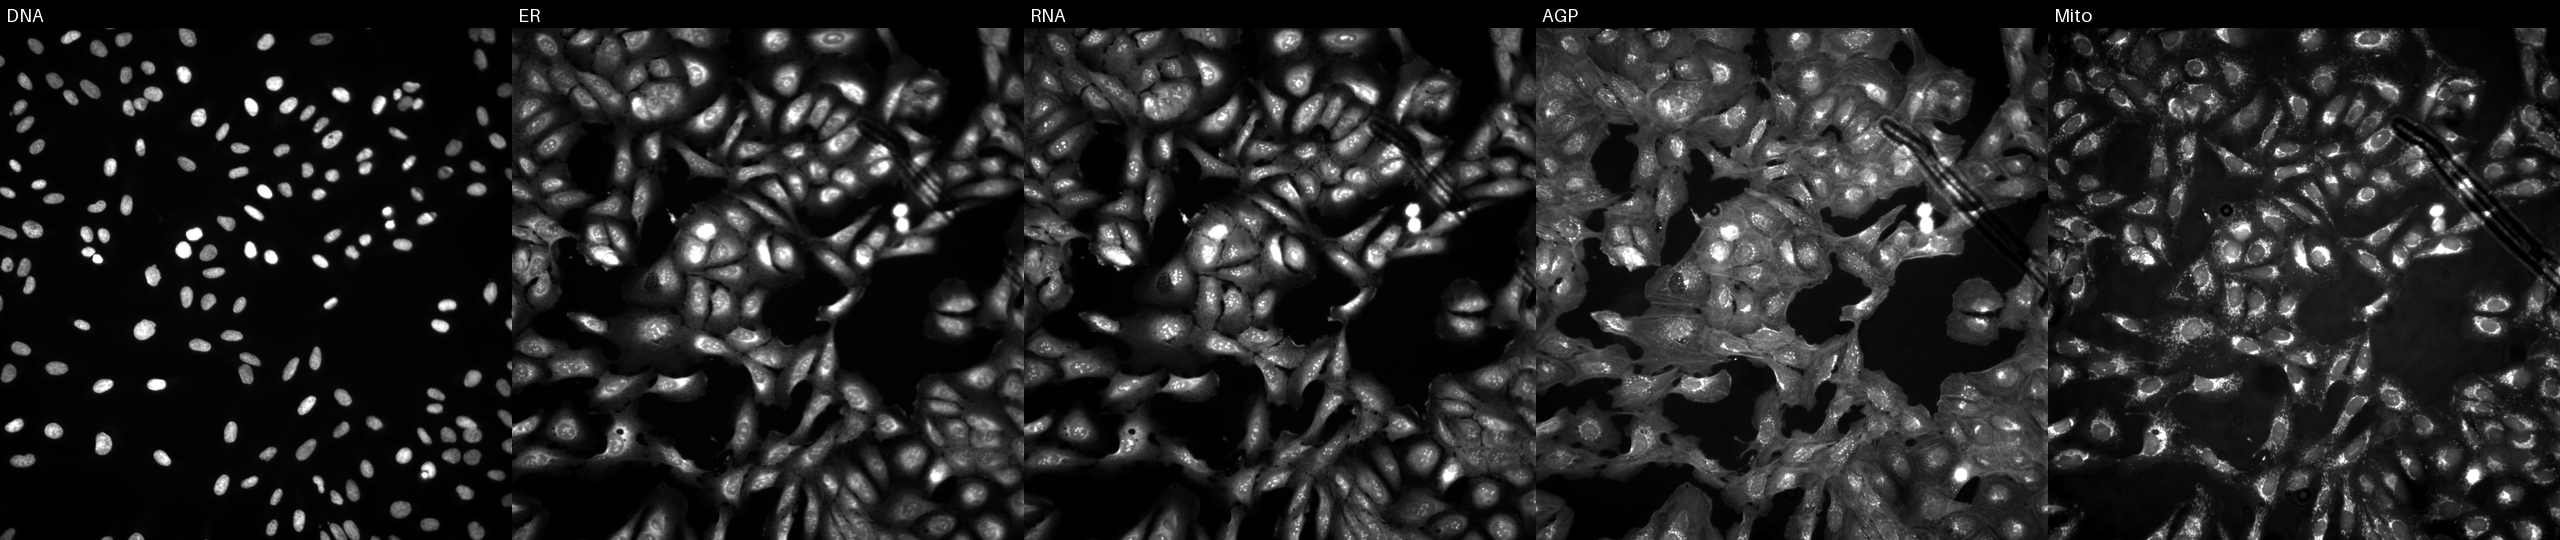
From left to right: Hoechst 33342, concanavalin A, SYTO 14, phalloidin and WGA, MitoTracker. U2OS osteosarcoma cells untreated (empty-well control) (JUMP id JCP2022_999999). Cell Painting assay, JUMP-CP dataset.